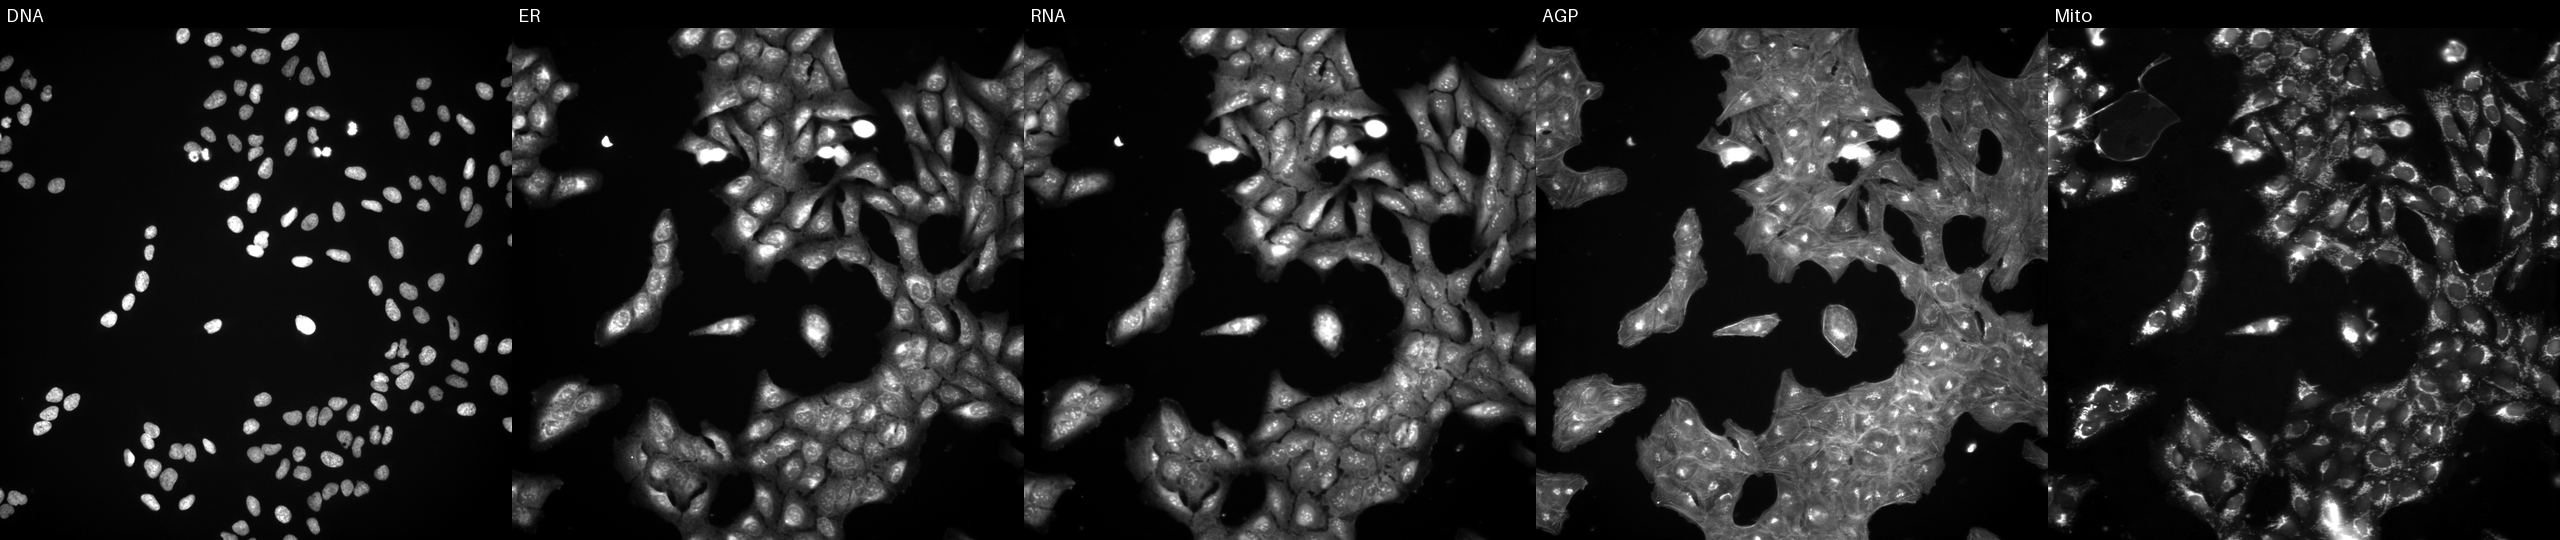
High-content fluorescence microscopy (Cell Painting). Cell line: U2OS. Perturbation: untreated (empty-well control). Channels (left→right): Hoechst 33342, concanavalin A, SYTO 14, phalloidin and WGA, MitoTracker.